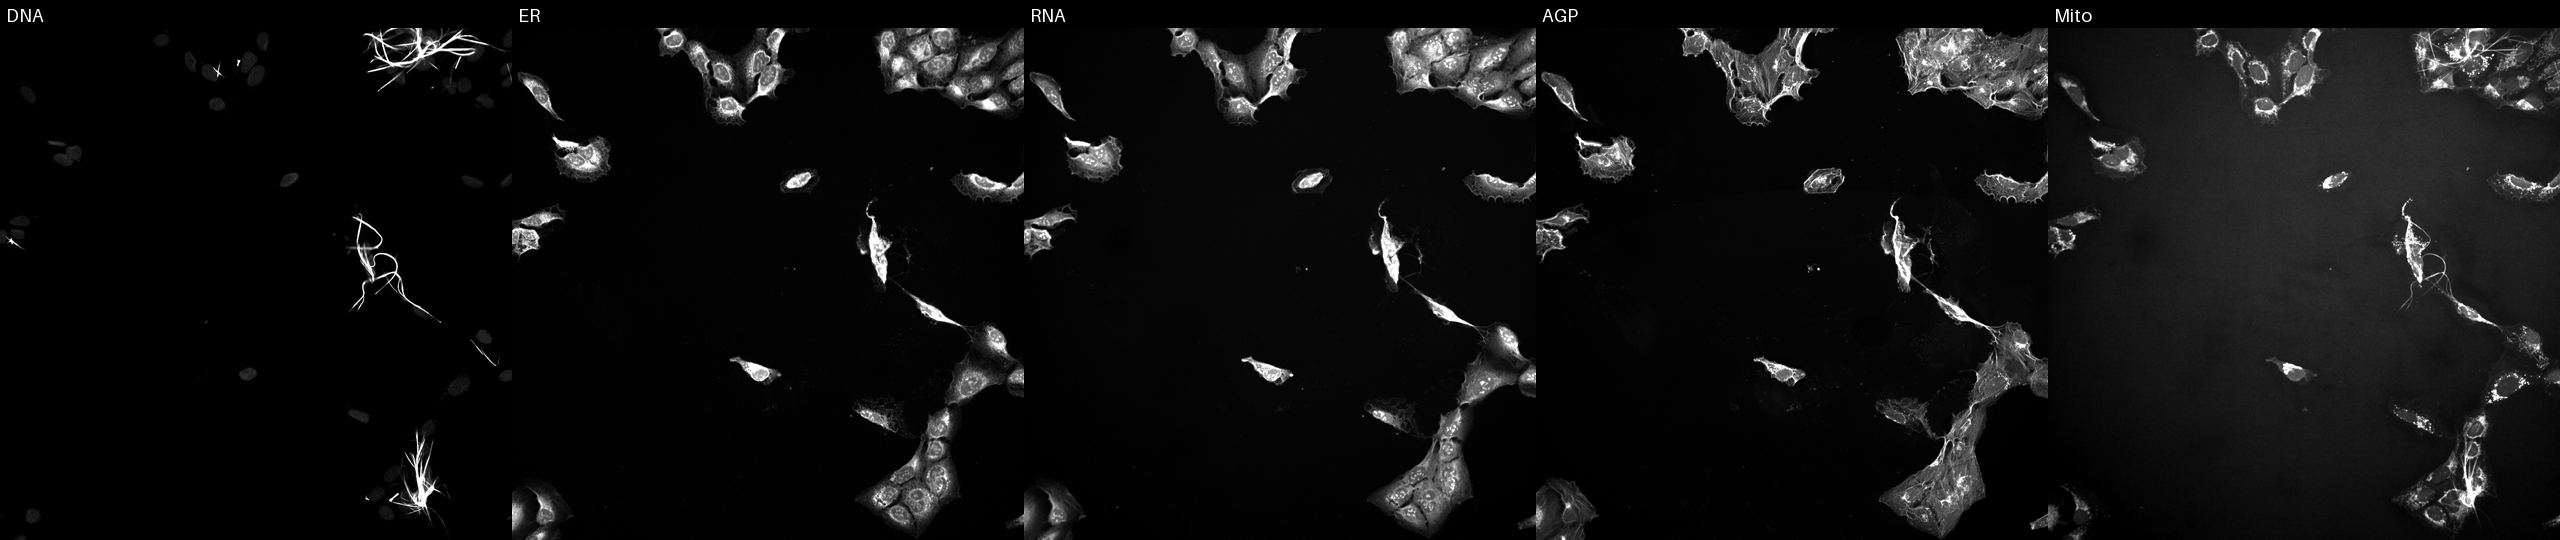
High-content fluorescence microscopy (Cell Painting). Cell line: U2OS. Perturbation: treated with a small-molecule compound. The five panels, left to right, show Hoechst 33342, concanavalin A, SYTO 14, phalloidin and WGA, MitoTracker.